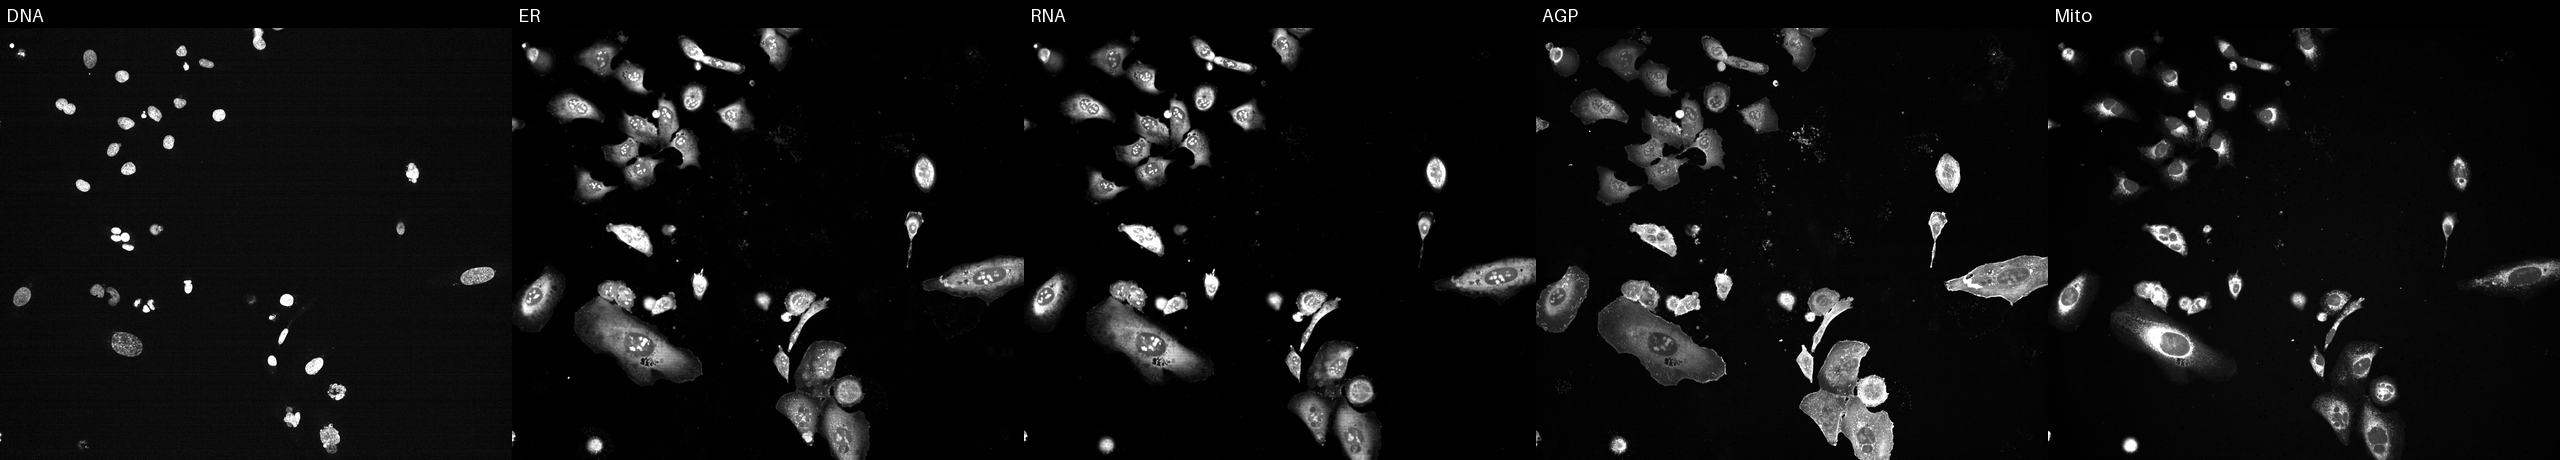
JUMP Cell Painting — CRISPR plate. U2OS cells with PLK1 knocked out by CRISPR (positive control) (JUMP id JCP2022_805264). The five panels, left to right, show Hoechst 33342, concanavalin A, SYTO 14, phalloidin and WGA, MitoTracker.